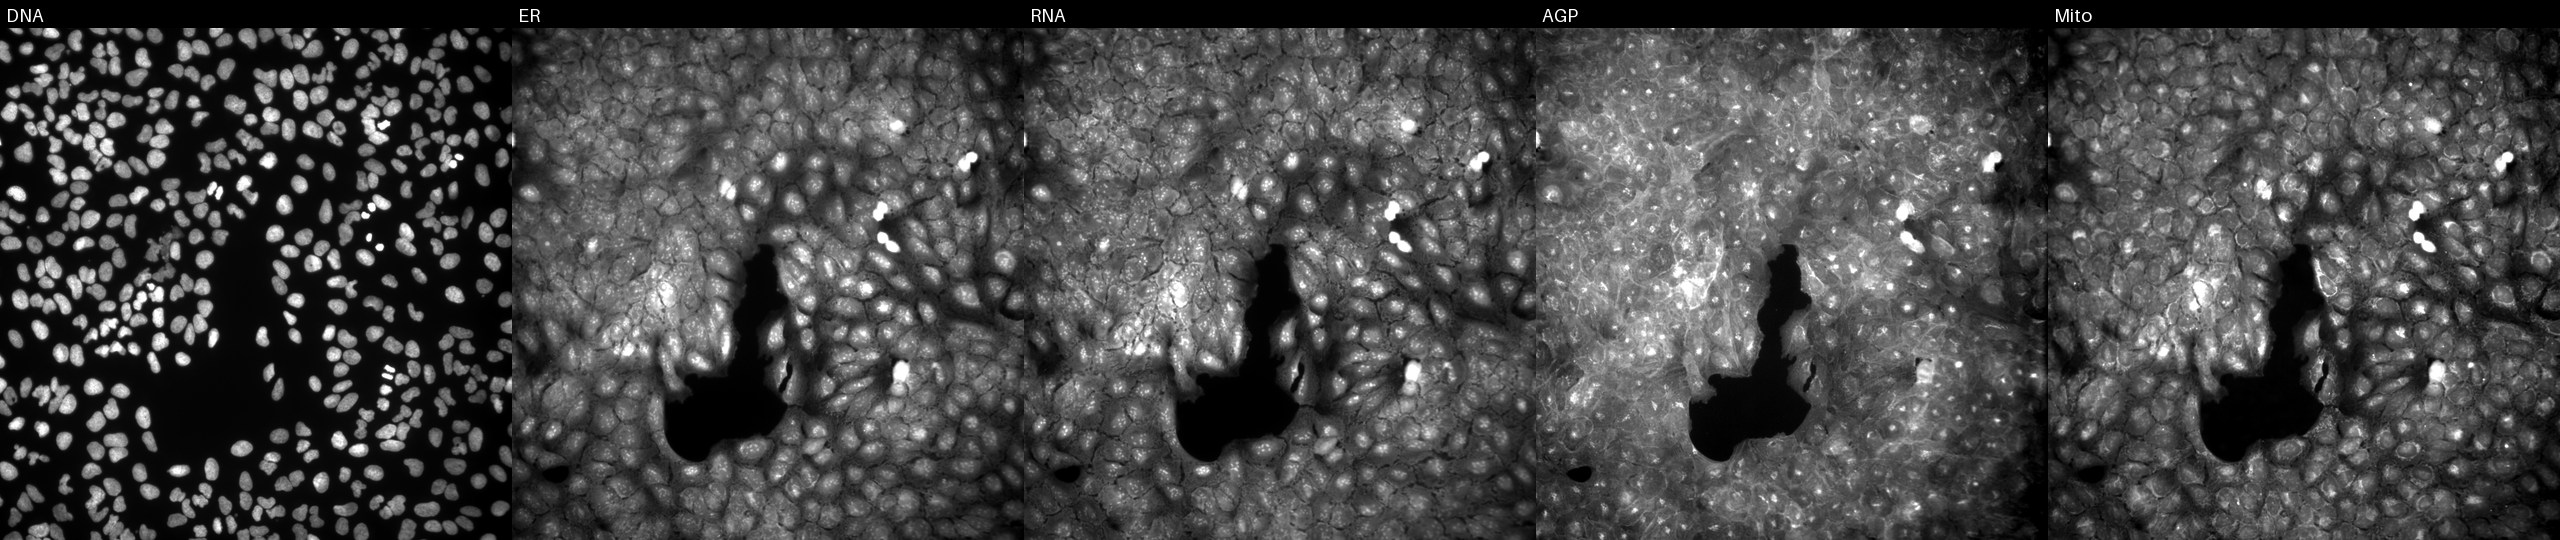
U2OS cells, Cell Painting assay, treated with a small-molecule compound (InChIKey OBDYUBVEBKAGNI-UHFFFAOYSA-N) [SMILES: CC(=O)Nc1cc2ccc(OC(C)=O)cc2oc1=O] (JUMP id JCP2022_062663). Channels (left→right): DNA (nuclei); ER (endoplasmic reticulum); RNA (nucleoli and cytoplasmic RNA); AGP (actin cytoskeleton, Golgi, and plasma membrane); Mito (mitochondria). Each panel is percentile-stretched 16-bit fluorescence. Source 9, plate GR00003381, well O38.